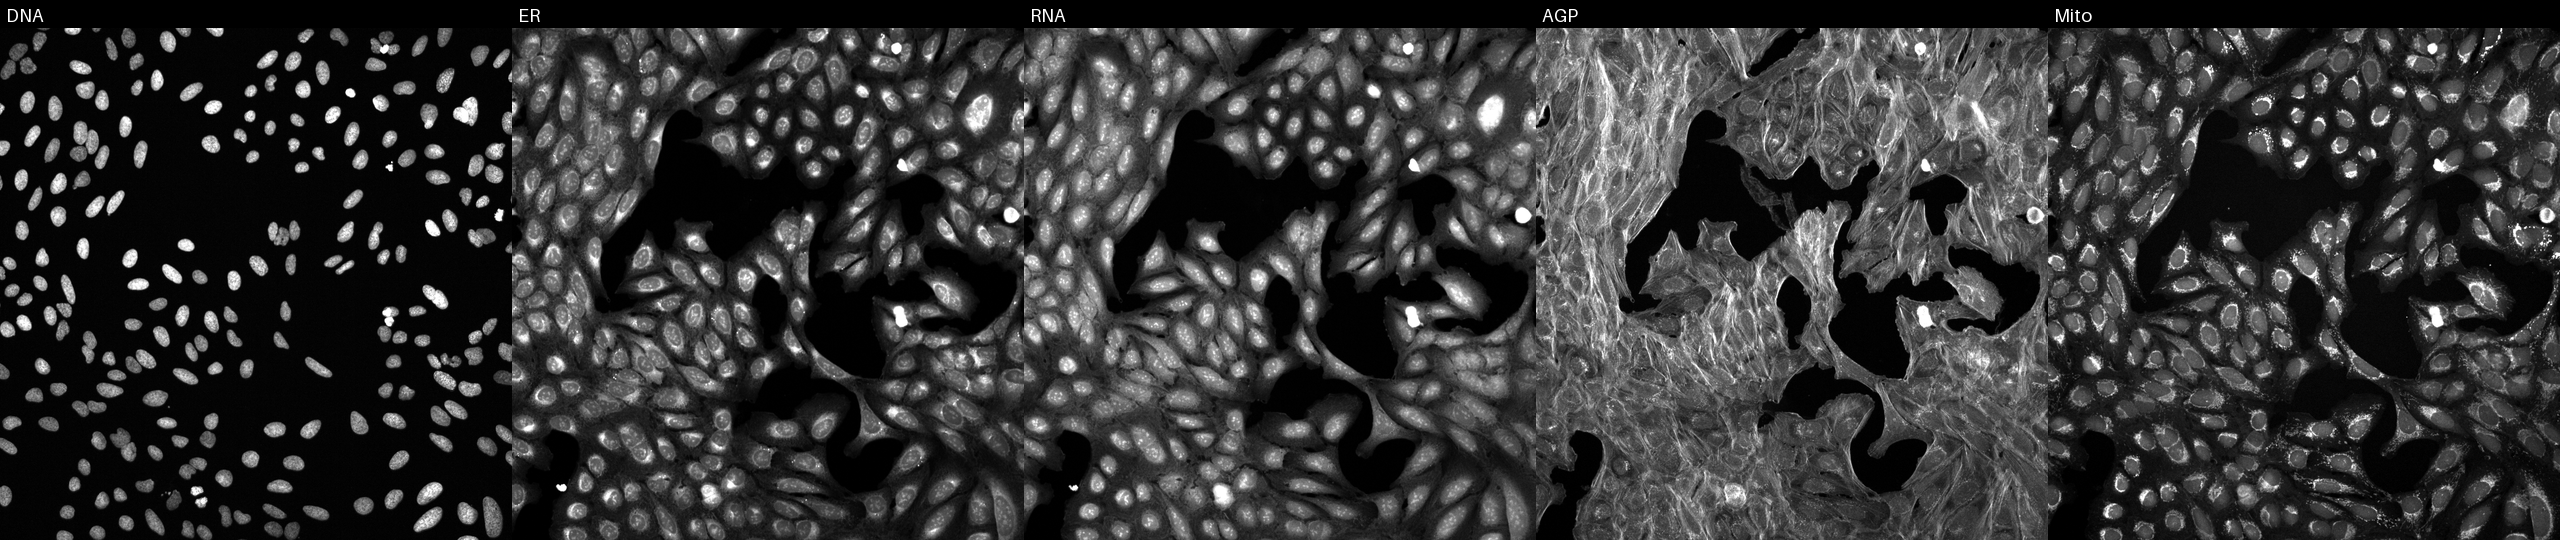
This image strip shows the five Cell Painting channels for a single field of U2OS cells perturbed with a small-molecule compound (InChIKey WXXSNCNJFUAIDG-UHFFFAOYSA-N). Channels (left→right): DNA, ER, RNA, AGP, and Mito.